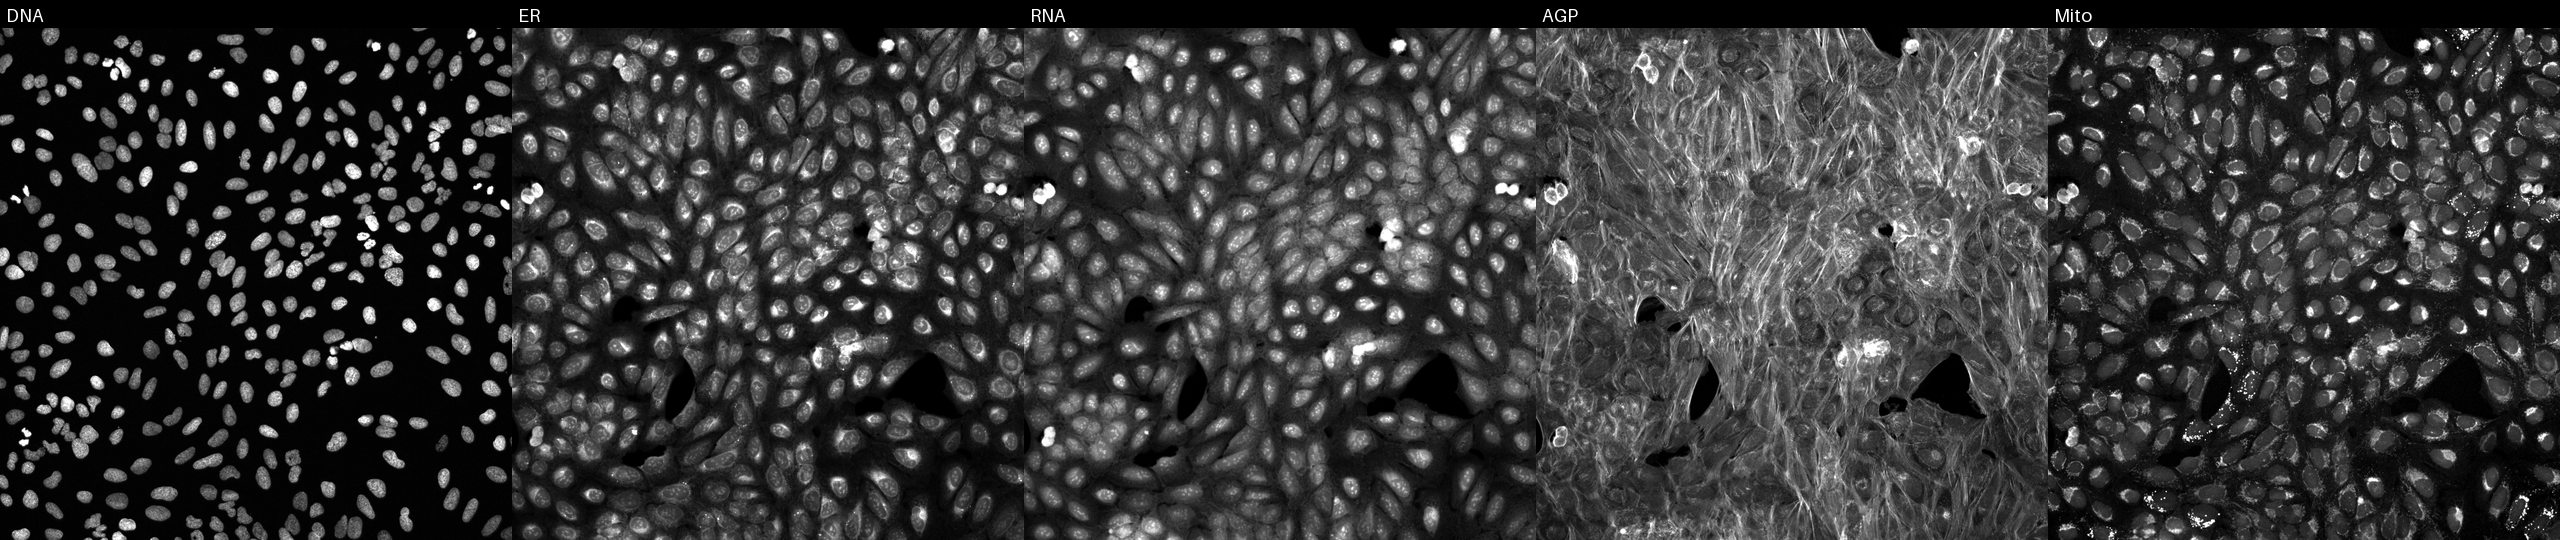
JUMP Cell Painting — COMPOUND plate. U2OS cells exposed to a small-molecule compound (InChIKey KYXSJSPAYYTCQK-UHFFFAOYSA-N). From left to right: DNA, ER, RNA, AGP, and Mito.